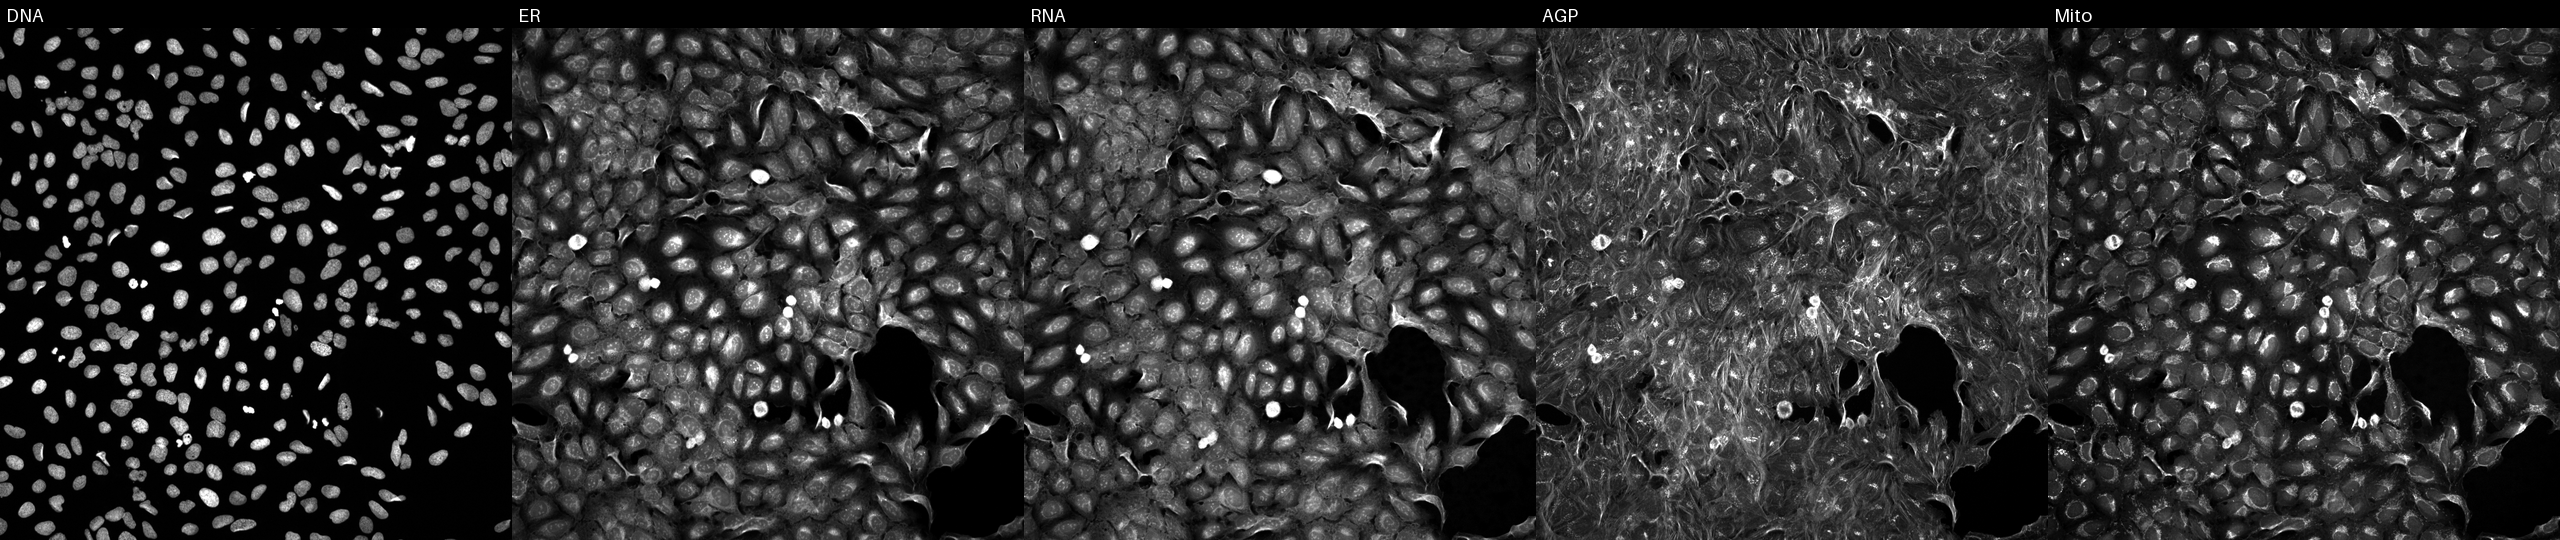
Five-channel Cell Painting image of U2OS cells perturbed with a small-molecule compound (InChIKey KSCFJBIXMNOVSH-UHFFFAOYSA-N) [SMILES: Cn1c(=O)c2c(ncn2CC(O)CO)n(C)c1=O]. Panels show, left to right, DNA, ER, RNA, AGP, and Mito.